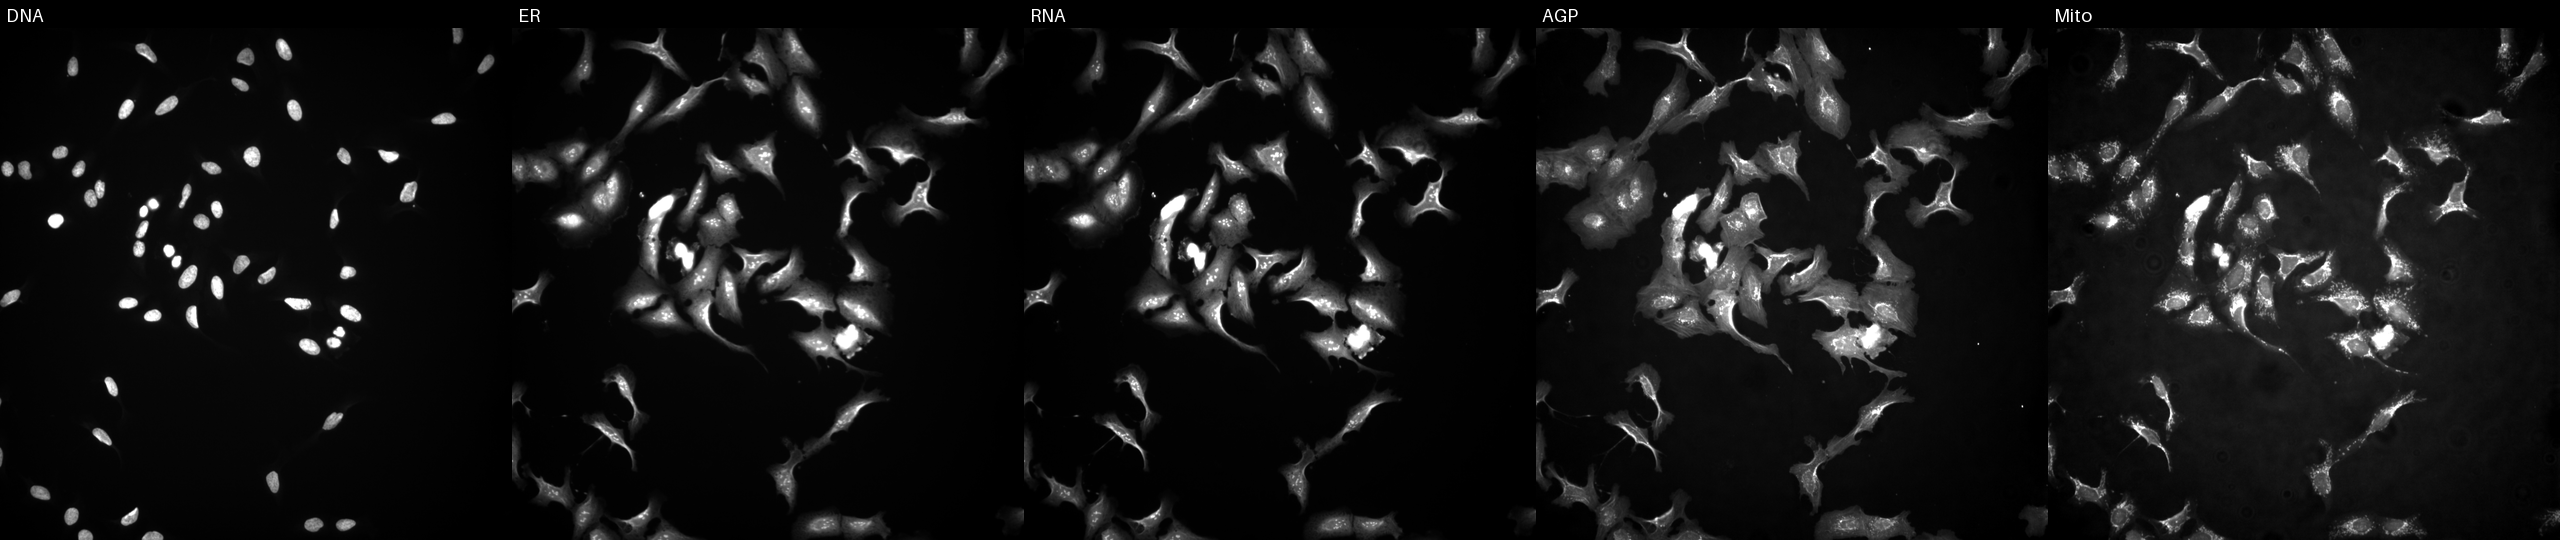
Channels (left→right): Hoechst 33342, concanavalin A, SYTO 14, phalloidin and WGA, MitoTracker. U2OS osteosarcoma cells overexpressing NPRL2 via ORF transduction. Cell Painting assay, JUMP-CP dataset. Source 4, plate BR00117035, well M01.